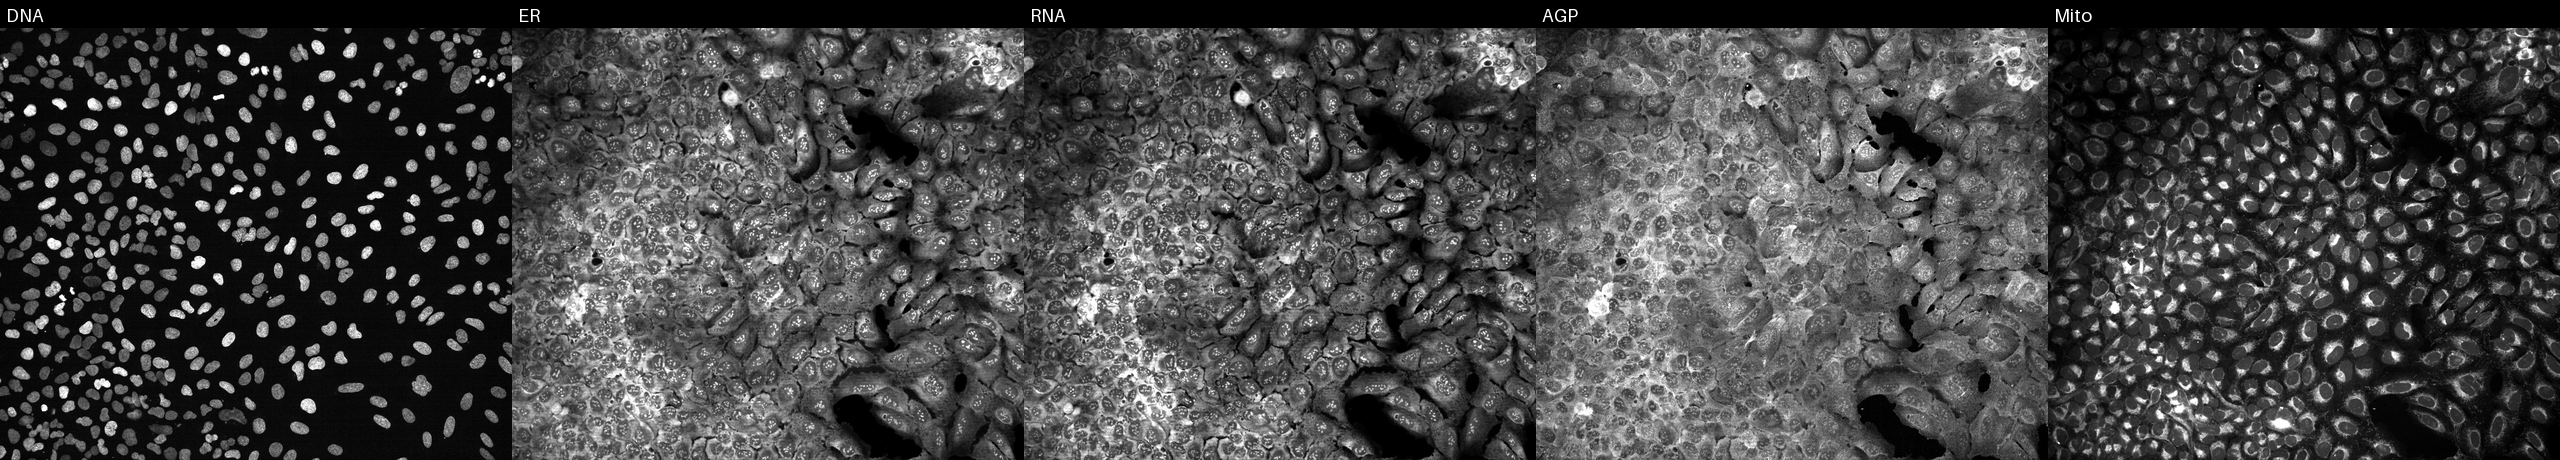
High-content fluorescence microscopy (Cell Painting). Cell line: U2OS. Perturbation: CRISPR-edited to disrupt DDX3Y (JUMP id JCP2022_801737). Panels show, left to right, DNA, ER, RNA, AGP, and Mito. Source 13, plate CP-CC9-R3-02, well M09.